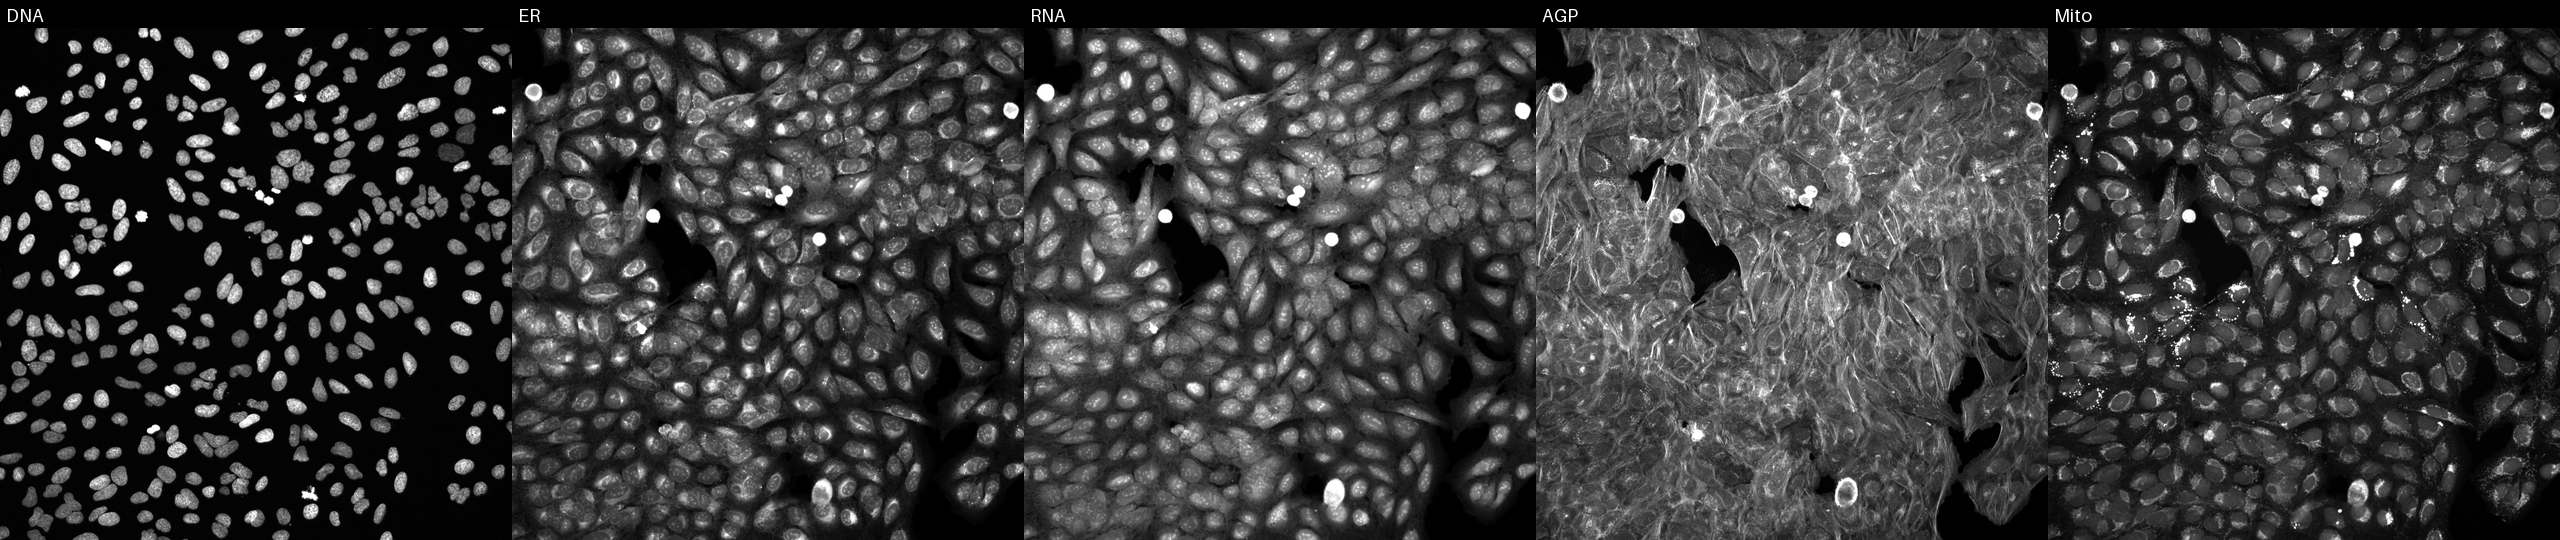
Panels show, left to right, DNA, ER, RNA, AGP, and Mito. U2OS osteosarcoma cells exposed to a small-molecule compound (InChIKey KRKNYBCHXYNGOX-UHFFFAOYSA-N) (JUMP id JCP2022_046524). Cell Painting assay, JUMP-CP dataset.